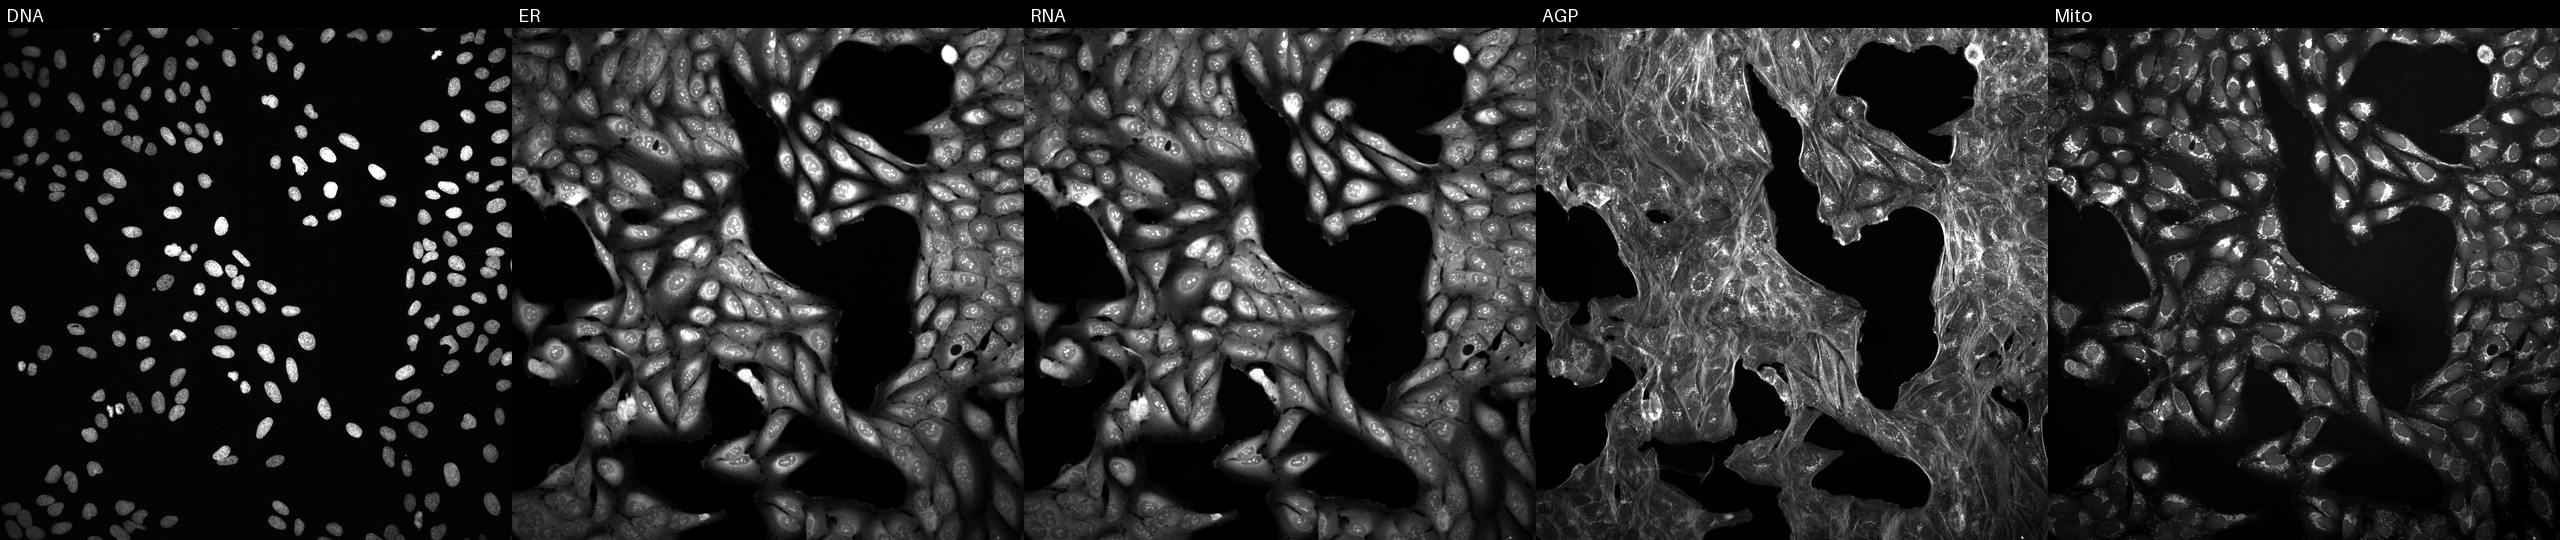
This image strip shows the five Cell Painting channels for a single field of U2OS cells perturbed with a small-molecule compound (InChIKey IKENVDNFQMCRTR-UHFFFAOYSA-N) (JUMP id JCP2022_035570). From left to right: Hoechst 33342, concanavalin A, SYTO 14, phalloidin and WGA, MitoTracker.